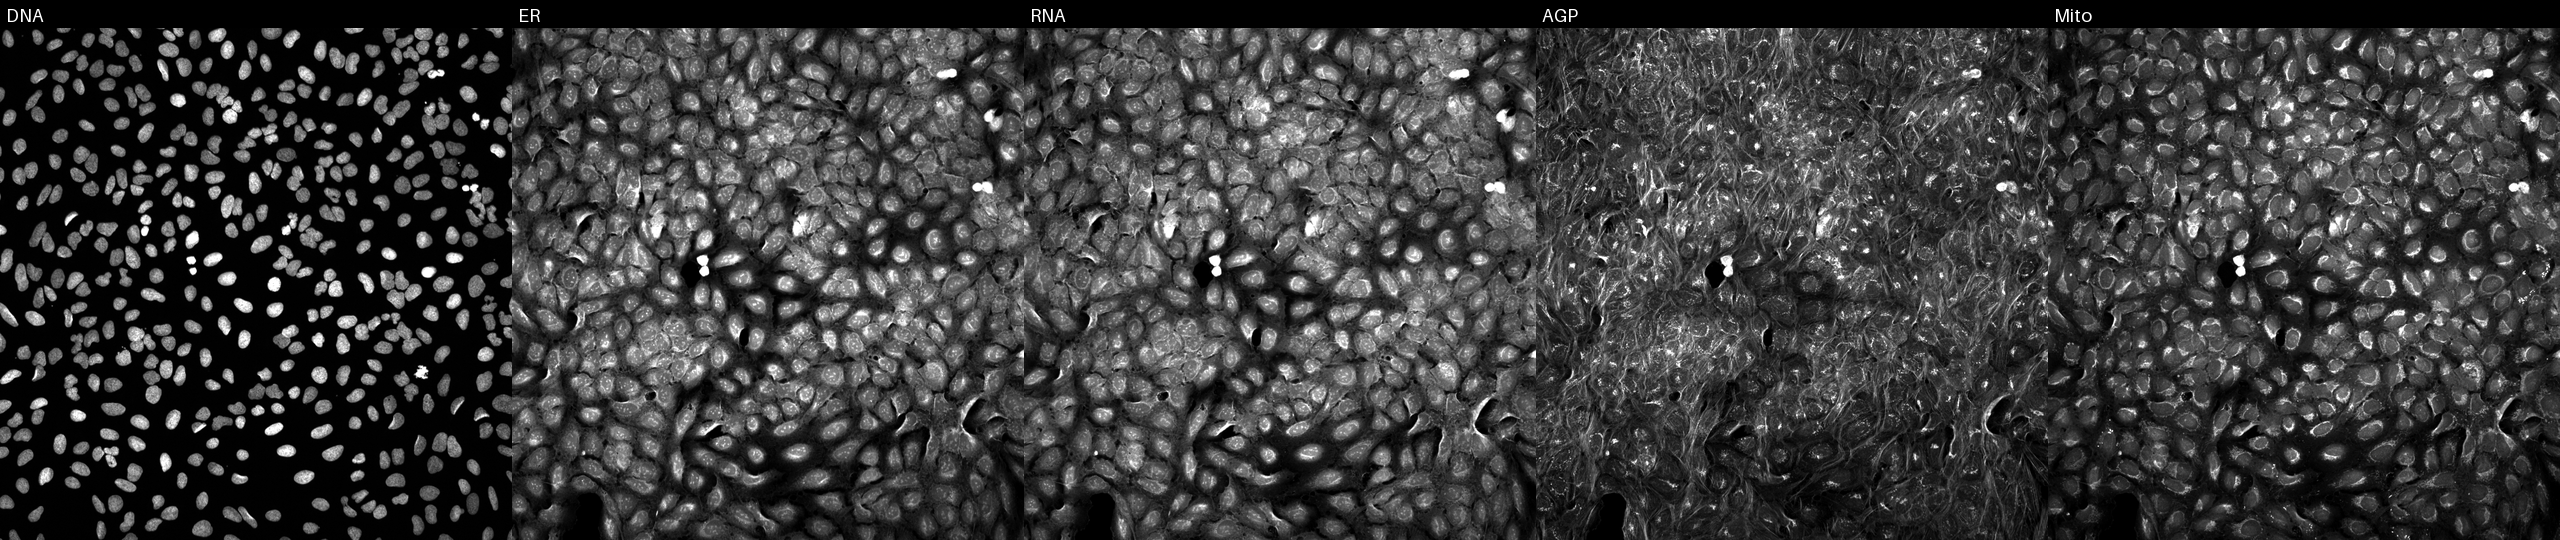
Panels show, left to right, DNA, ER, RNA, AGP, and Mito. U2OS osteosarcoma cells treated with a small-molecule compound (InChIKey SZLQMHFENYLQIF-UHFFFAOYSA-N). Cell Painting assay, JUMP-CP dataset.